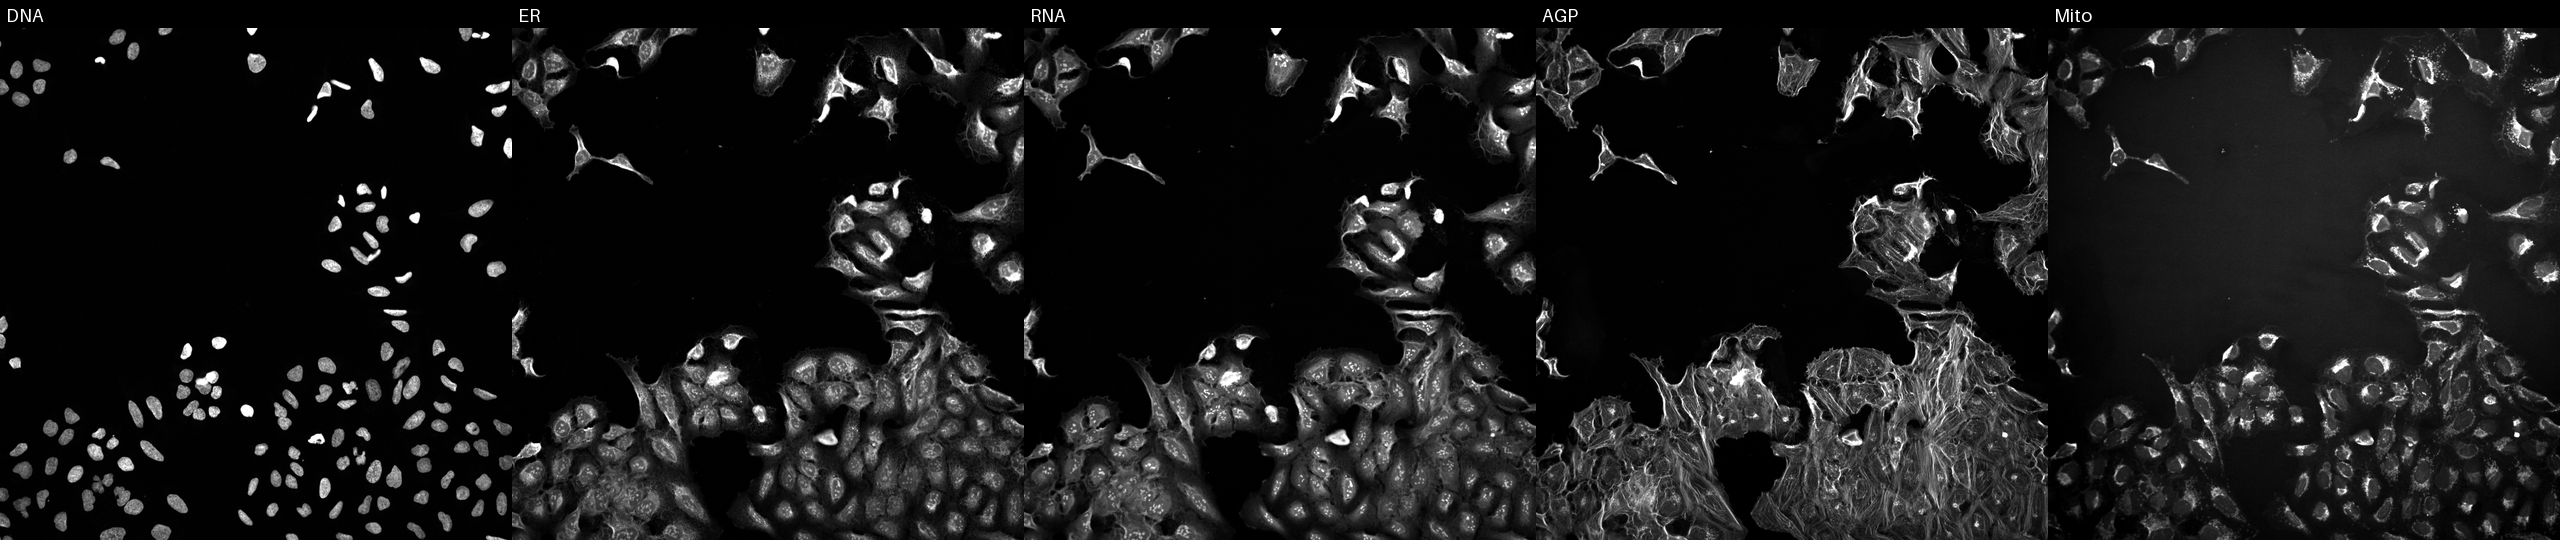
JUMP Cell Painting — TARGET2 plate. U2OS cells exposed to a small-molecule compound (InChIKey QQGWEXFLMJGCAL-UHFFFAOYSA-N). From left to right: DNA, ER, RNA, AGP, and Mito.